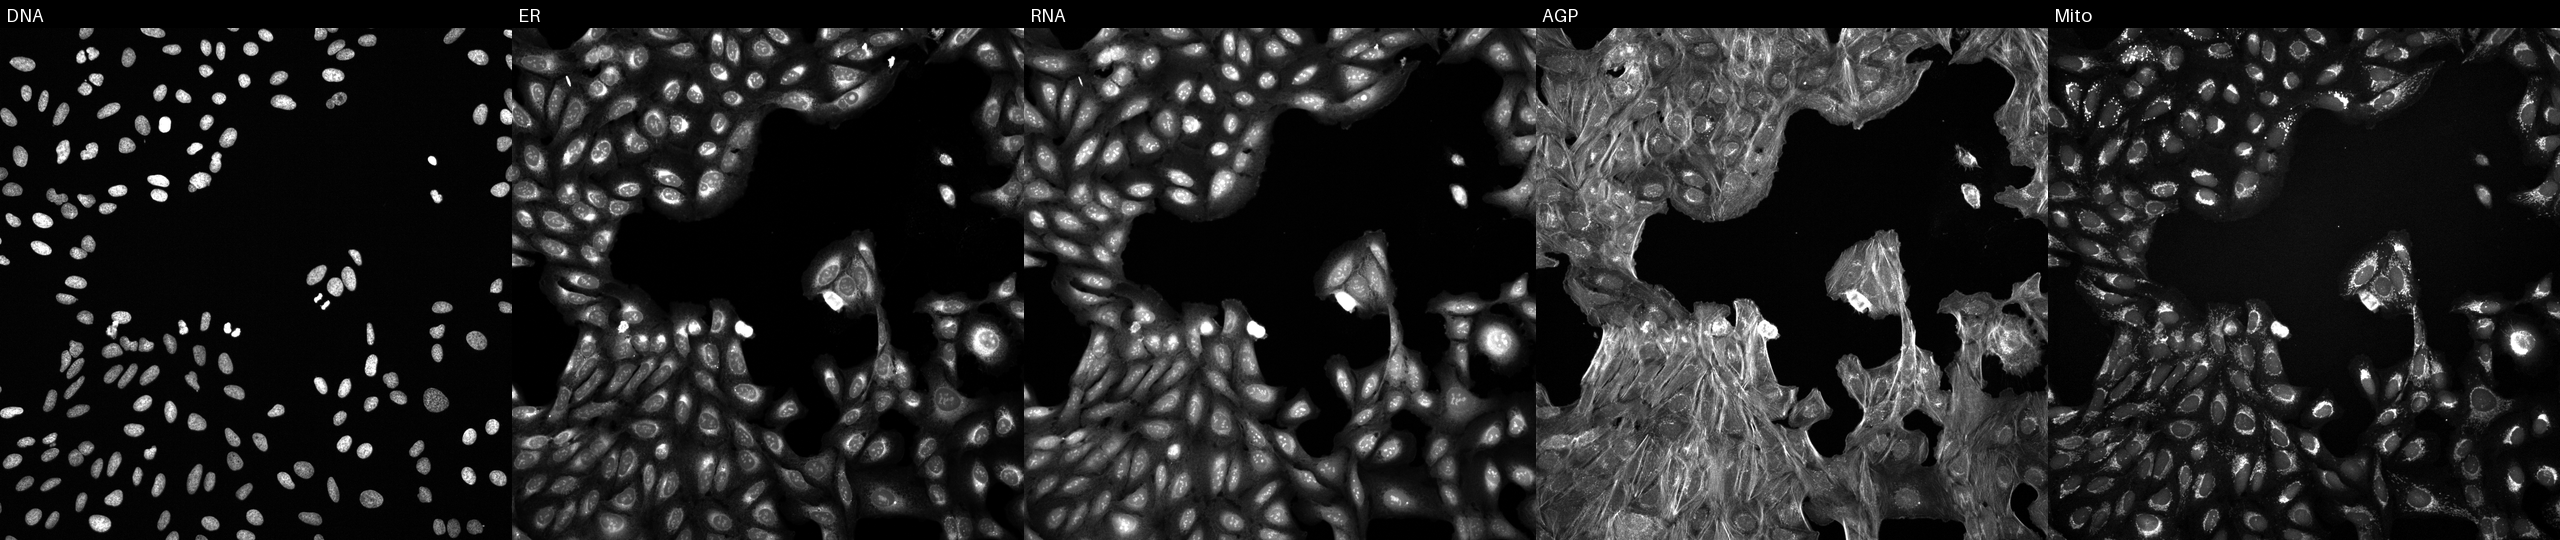
High-content fluorescence microscopy (Cell Painting). Cell line: U2OS. Perturbation: treated with a small-molecule compound (JUMP id JCP2022_112775). From left to right: DNA (nuclei); ER (endoplasmic reticulum); RNA (nucleoli and cytoplasmic RNA); AGP (actin cytoskeleton, Golgi, and plasma membrane); Mito (mitochondria).